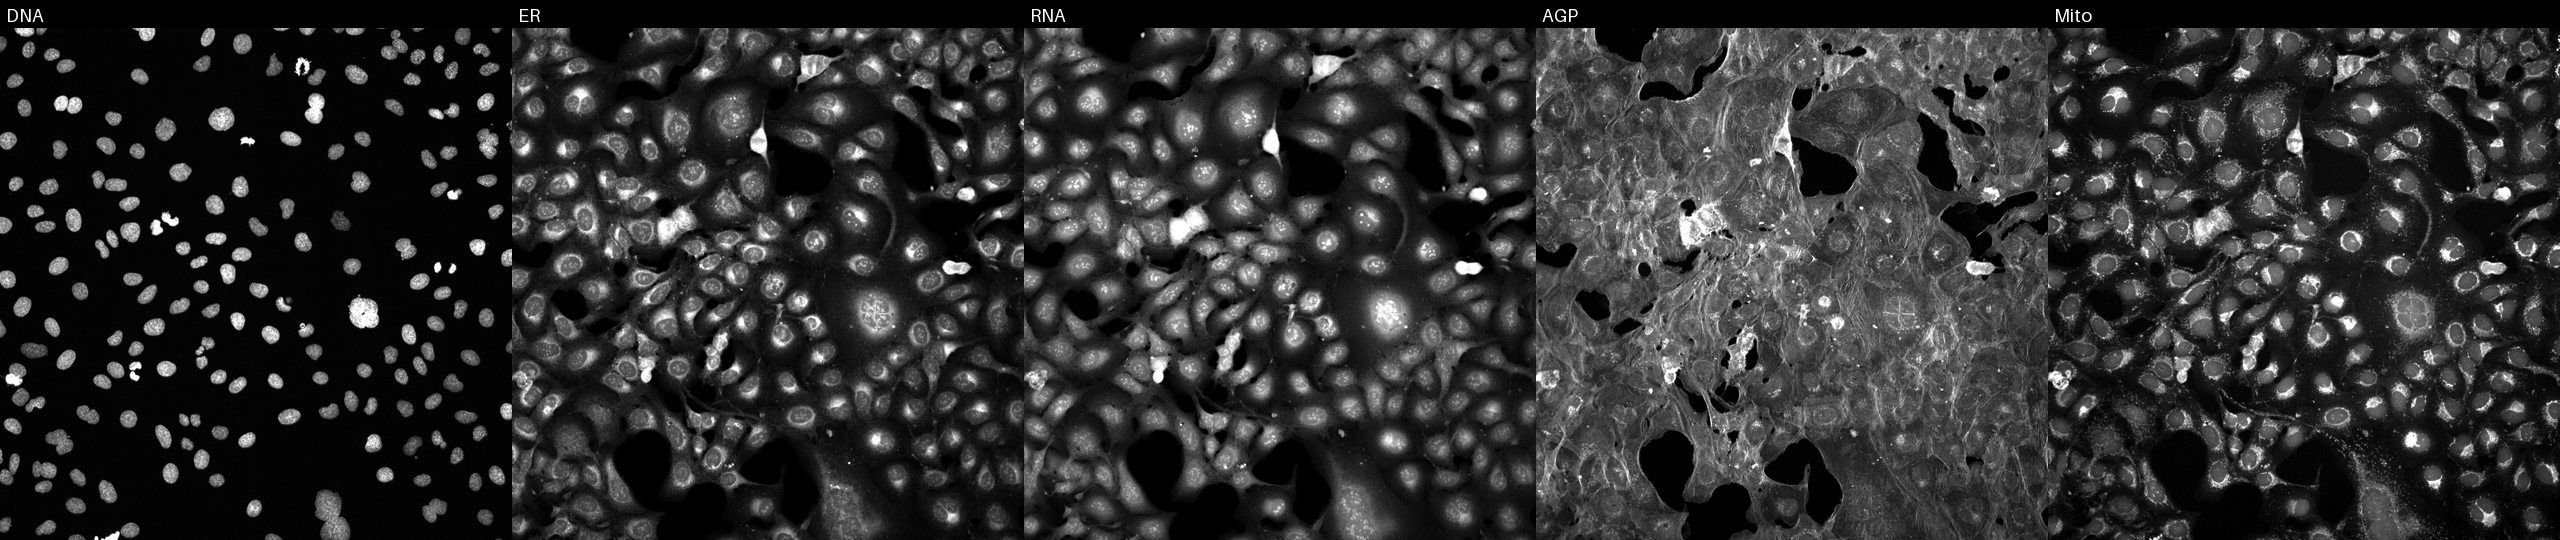
JUMP Cell Painting — TARGET2 plate. U2OS cells treated with a small-molecule compound (InChIKey GDVRVPIXWXOKQO-UHFFFAOYSA-N) [SMILES: O=C(N=c1[nH]c(-c2ccncc2)cs1)NCc1cccc(O)c1] (JUMP id JCP2022_024824). From left to right: DNA, ER, RNA, AGP, and Mito.